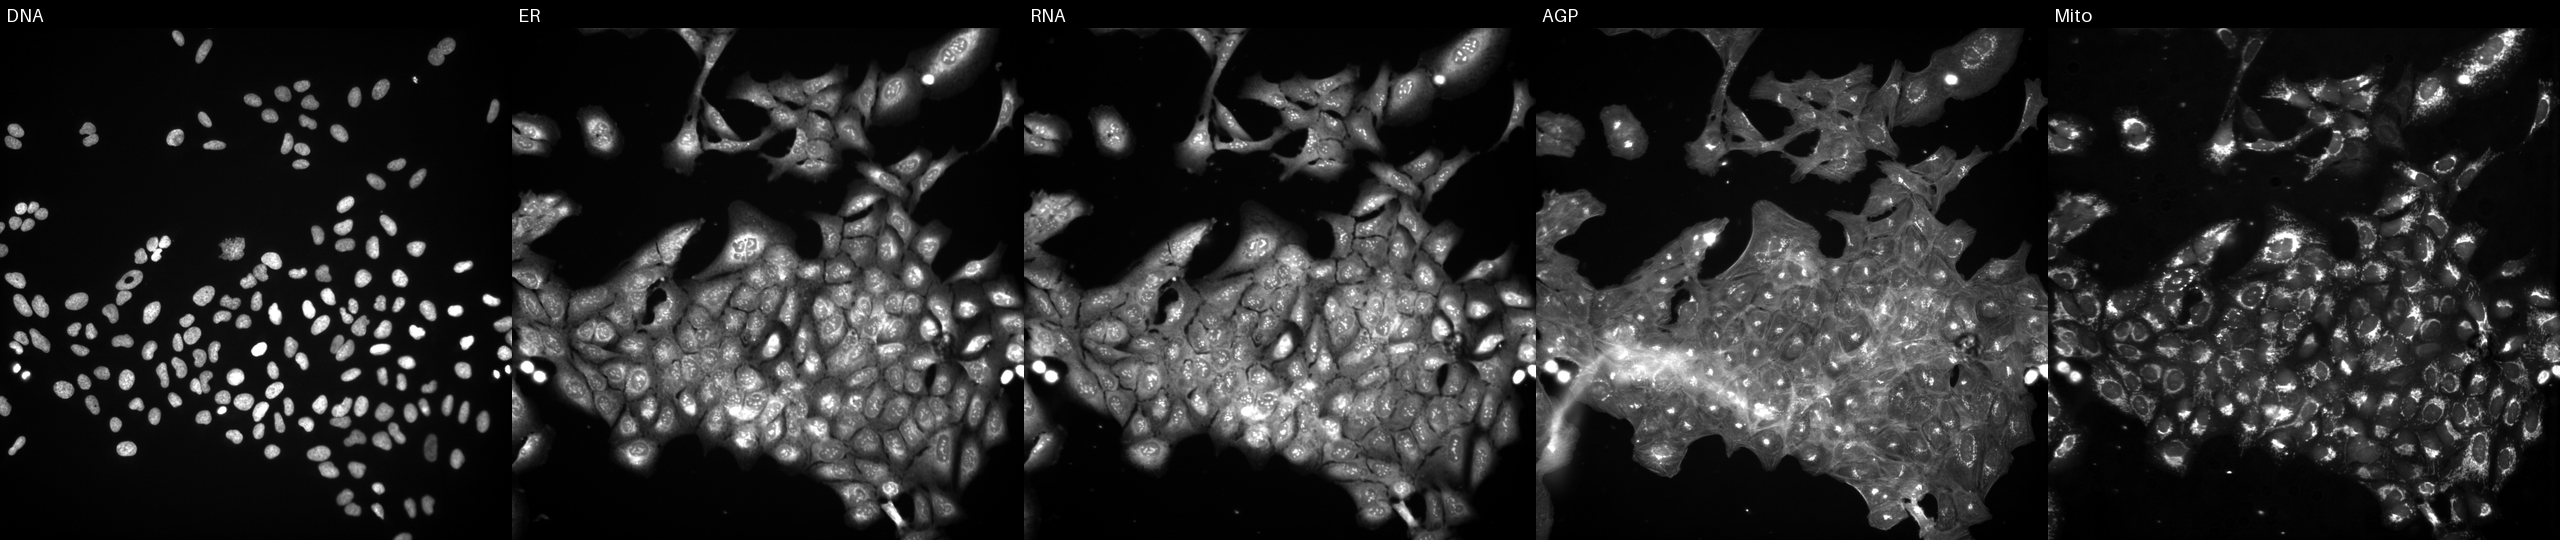
U2OS cells, Cell Painting assay, exposed to DMSO alone as a negative control. The five panels, left to right, show Hoechst 33342, concanavalin A, SYTO 14, phalloidin and WGA, MitoTracker. Each panel is percentile-stretched 16-bit fluorescence. Source 3, plate JCPQC052, well M03.